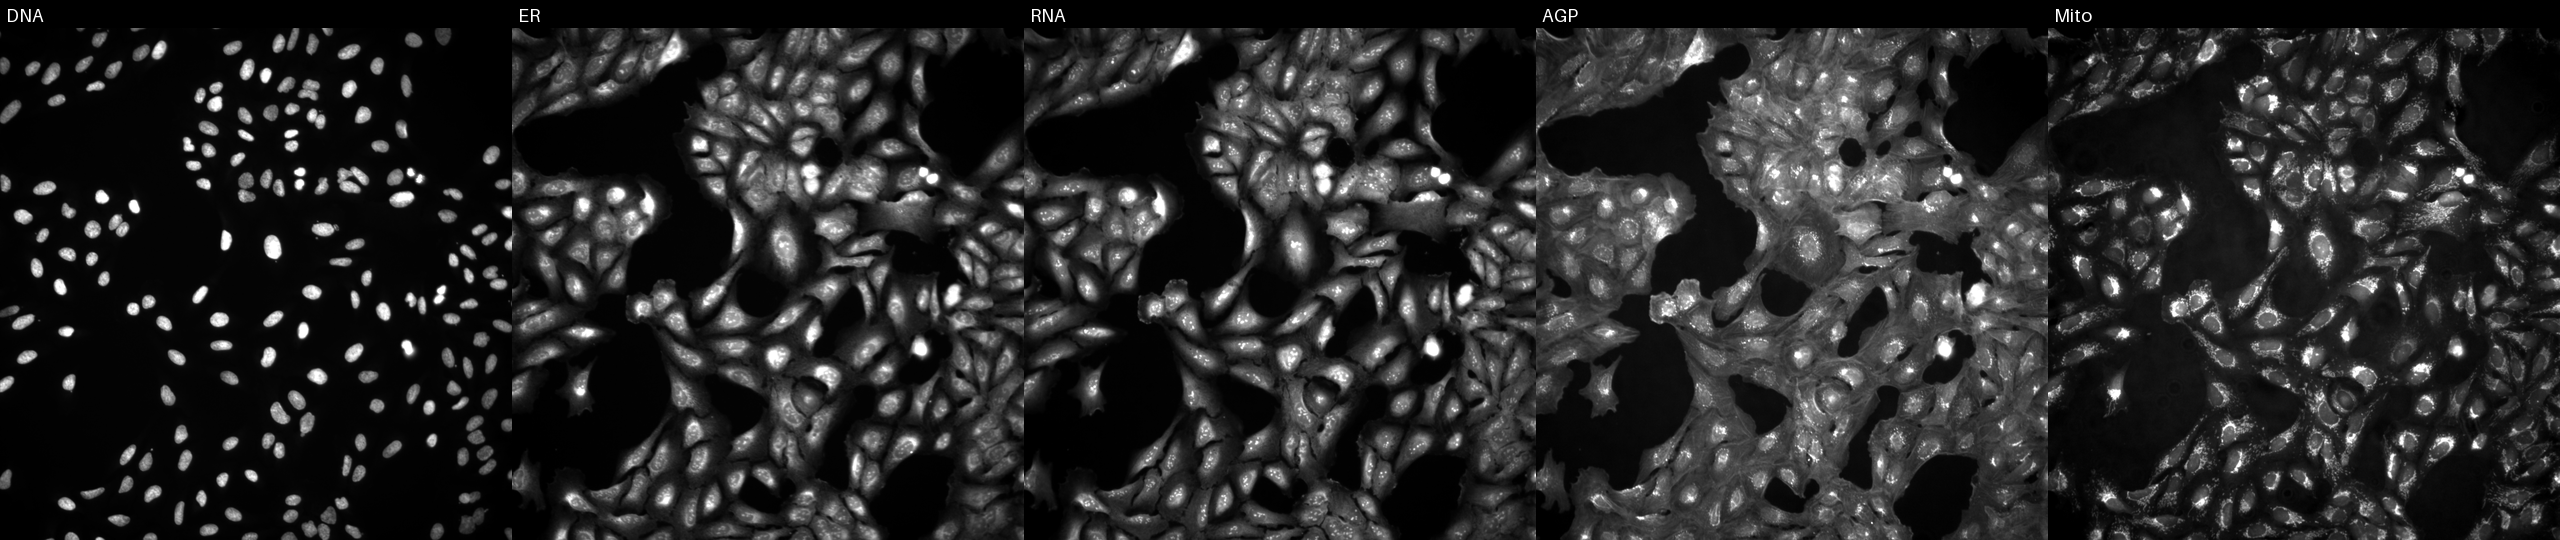
Channels (left→right): Hoechst 33342, concanavalin A, SYTO 14, phalloidin and WGA, MitoTracker. U2OS osteosarcoma cells in an empty control well (no perturbation) (JUMP id JCP2022_999999). Cell Painting assay, JUMP-CP dataset.